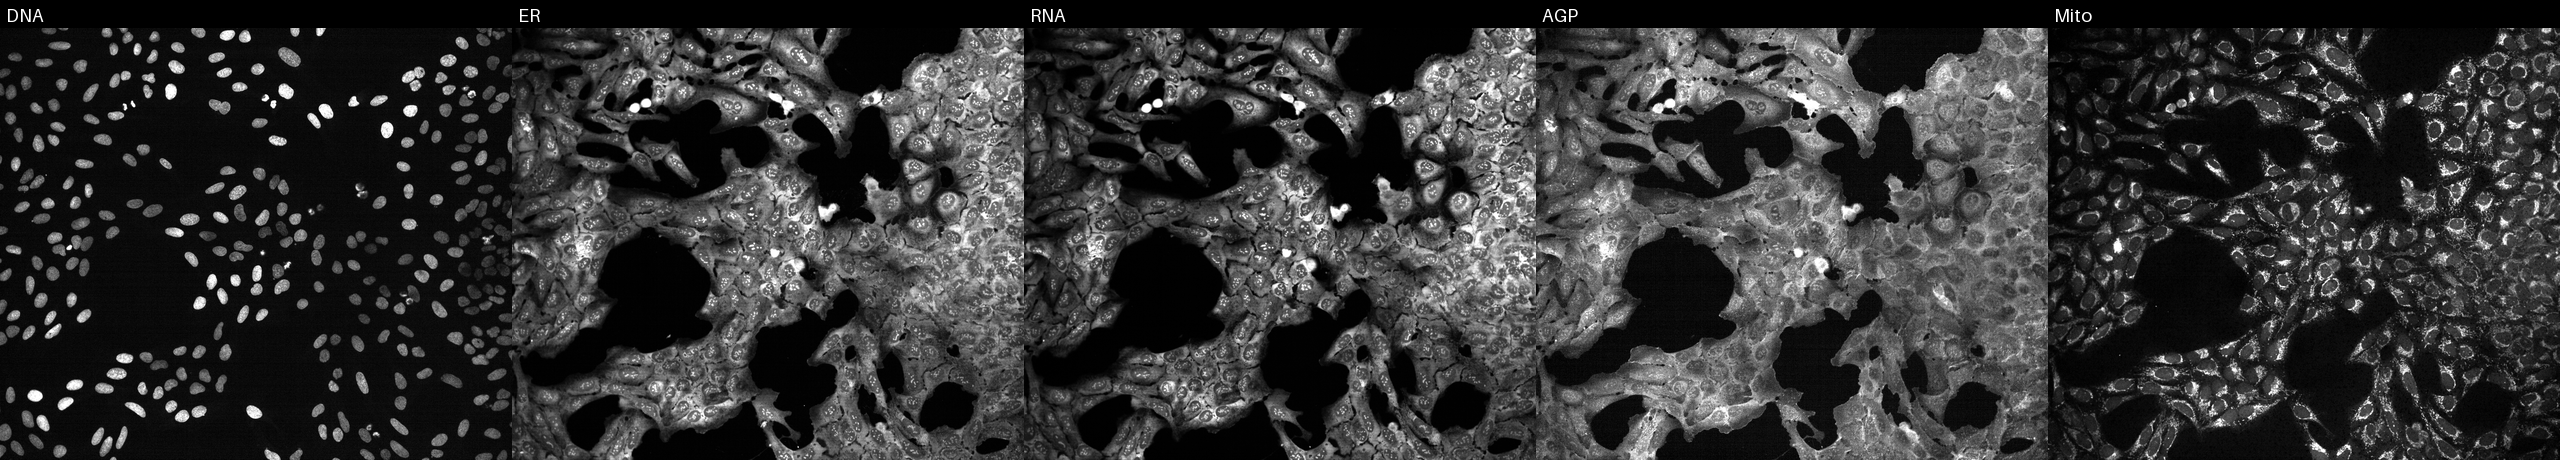
From left to right: Hoechst 33342, concanavalin A, SYTO 14, phalloidin and WGA, MitoTracker. U2OS osteosarcoma cells exposed to the positive-control compound dexamethasone. Cell Painting assay, JUMP-CP dataset. Source 13, plate CP-CC9-R3-01, well G24.